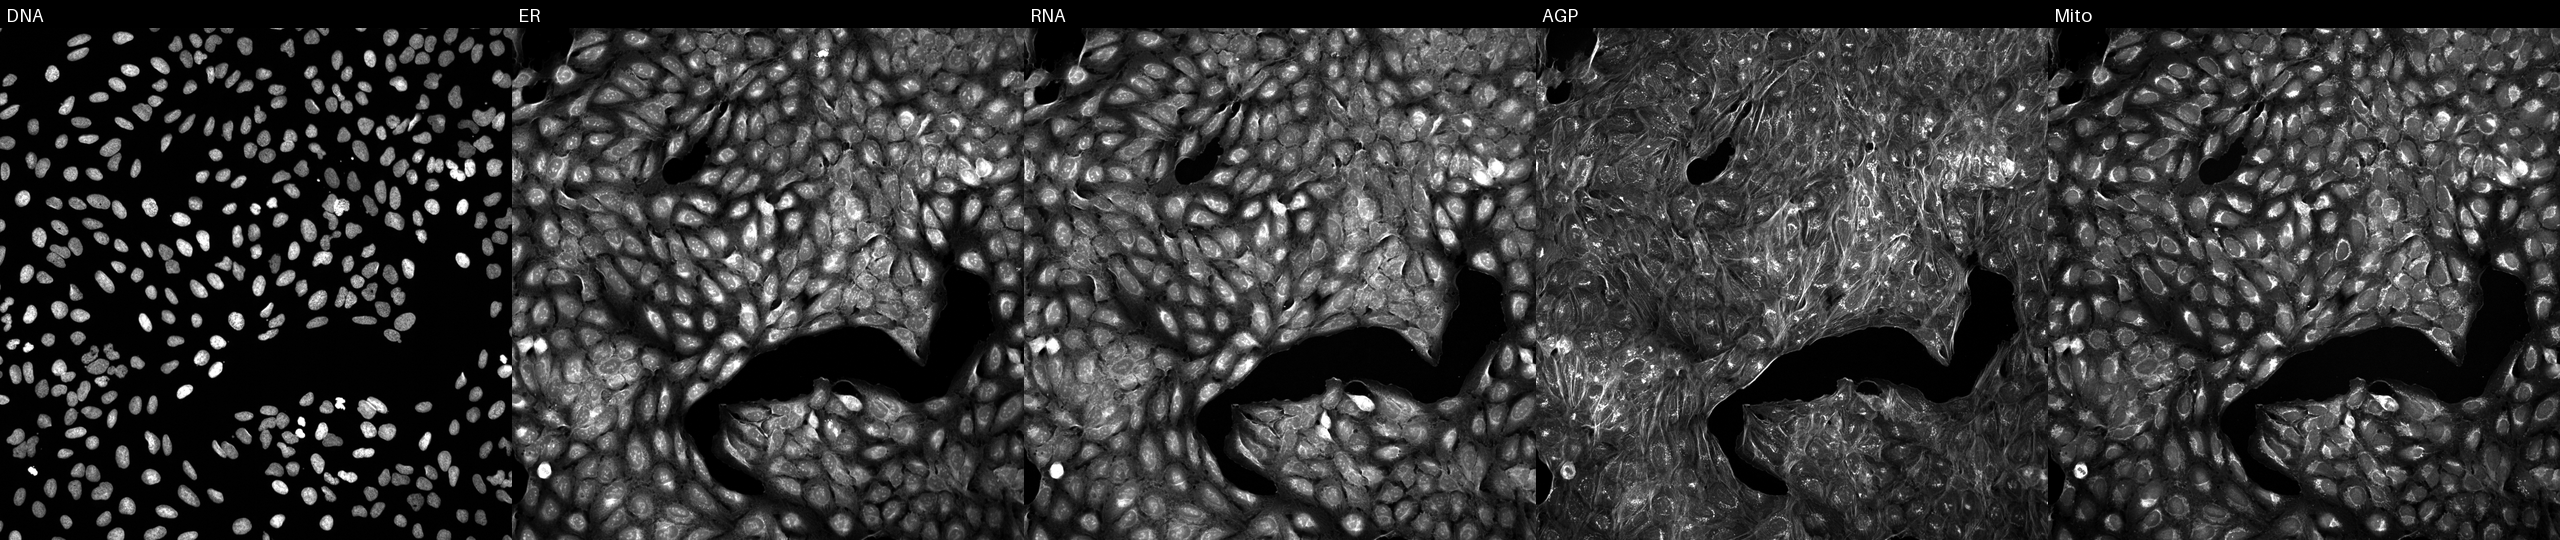
JUMP Cell Painting — COMPOUND plate. U2OS cells exposed to a small-molecule compound (InChIKey QMRHEDLIPQDECW-UHFFFAOYSA-N). The five panels, left to right, show Hoechst 33342, concanavalin A, SYTO 14, phalloidin and WGA, MitoTracker.